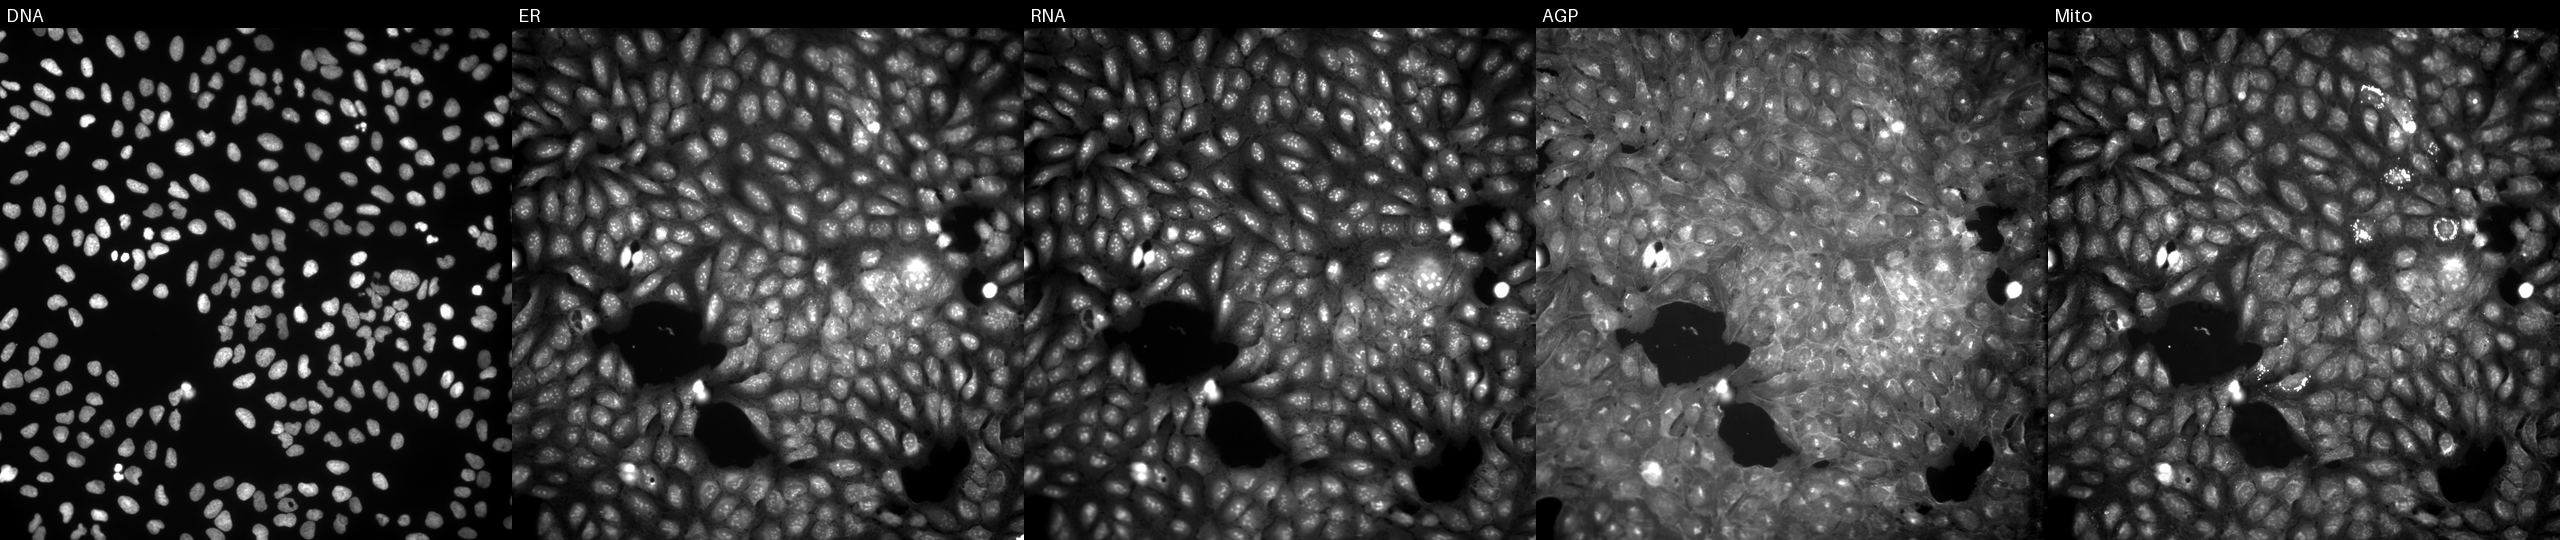
JUMP Cell Painting — COMPOUND plate. U2OS cells exposed to a small-molecule compound (InChIKey BXLHVPBJQKTISJ-UHFFFAOYSA-N) (JUMP id JCP2022_009299). Channels (left→right): DNA, ER, RNA, AGP, and Mito. Source 9, plate GR00003382, well X21.